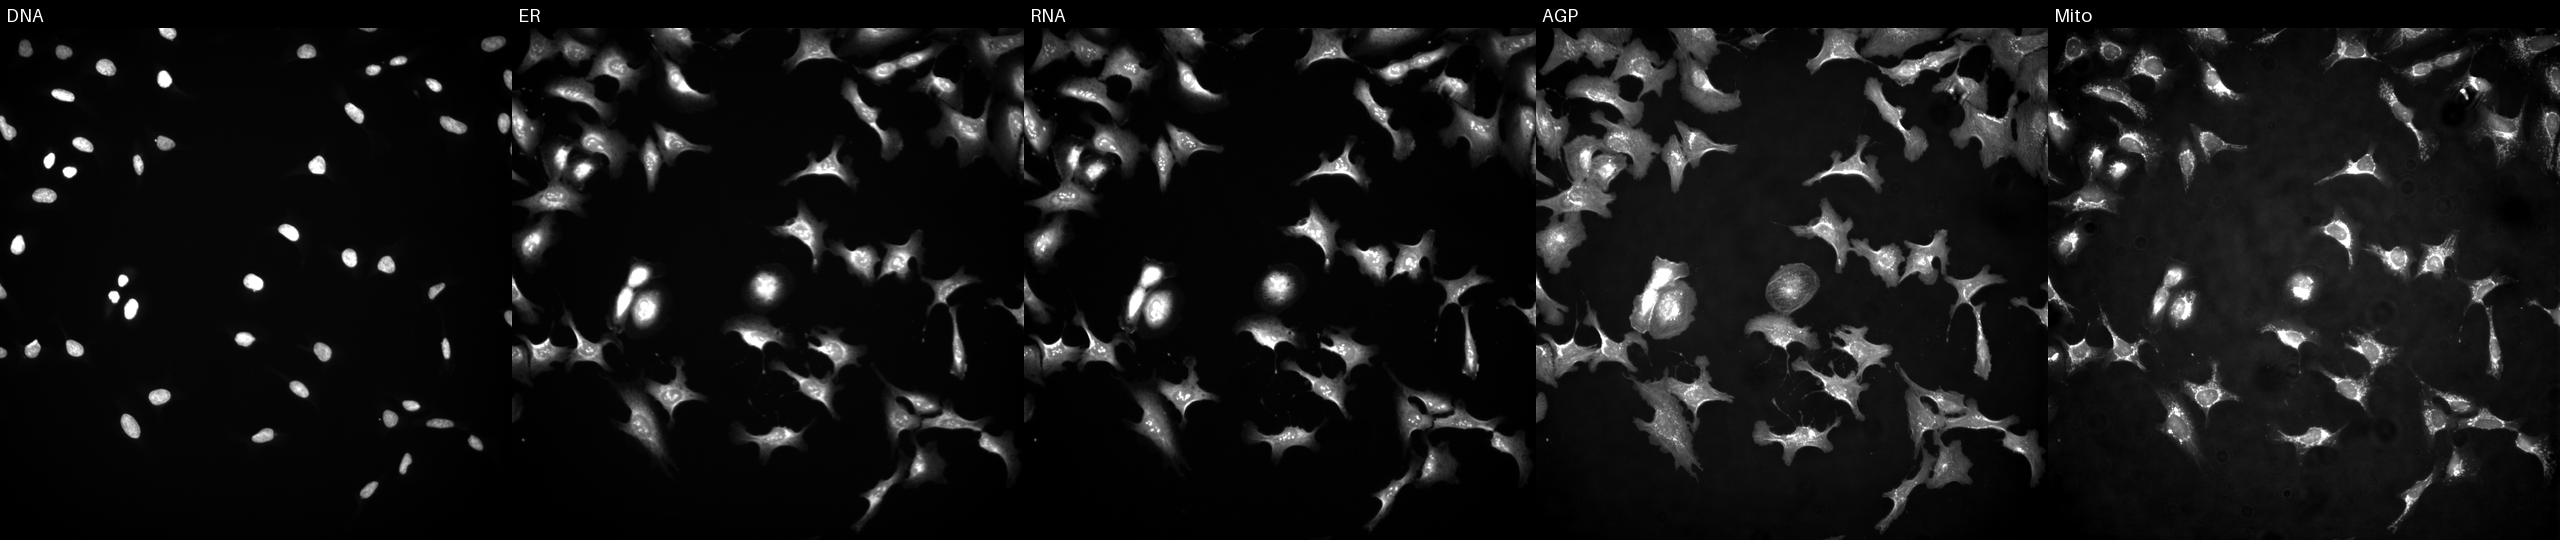
Five-channel Cell Painting image of U2OS cells with DCAKD overexpressed (ORF). The five panels, left to right, show Hoechst 33342, concanavalin A, SYTO 14, phalloidin and WGA, MitoTracker.